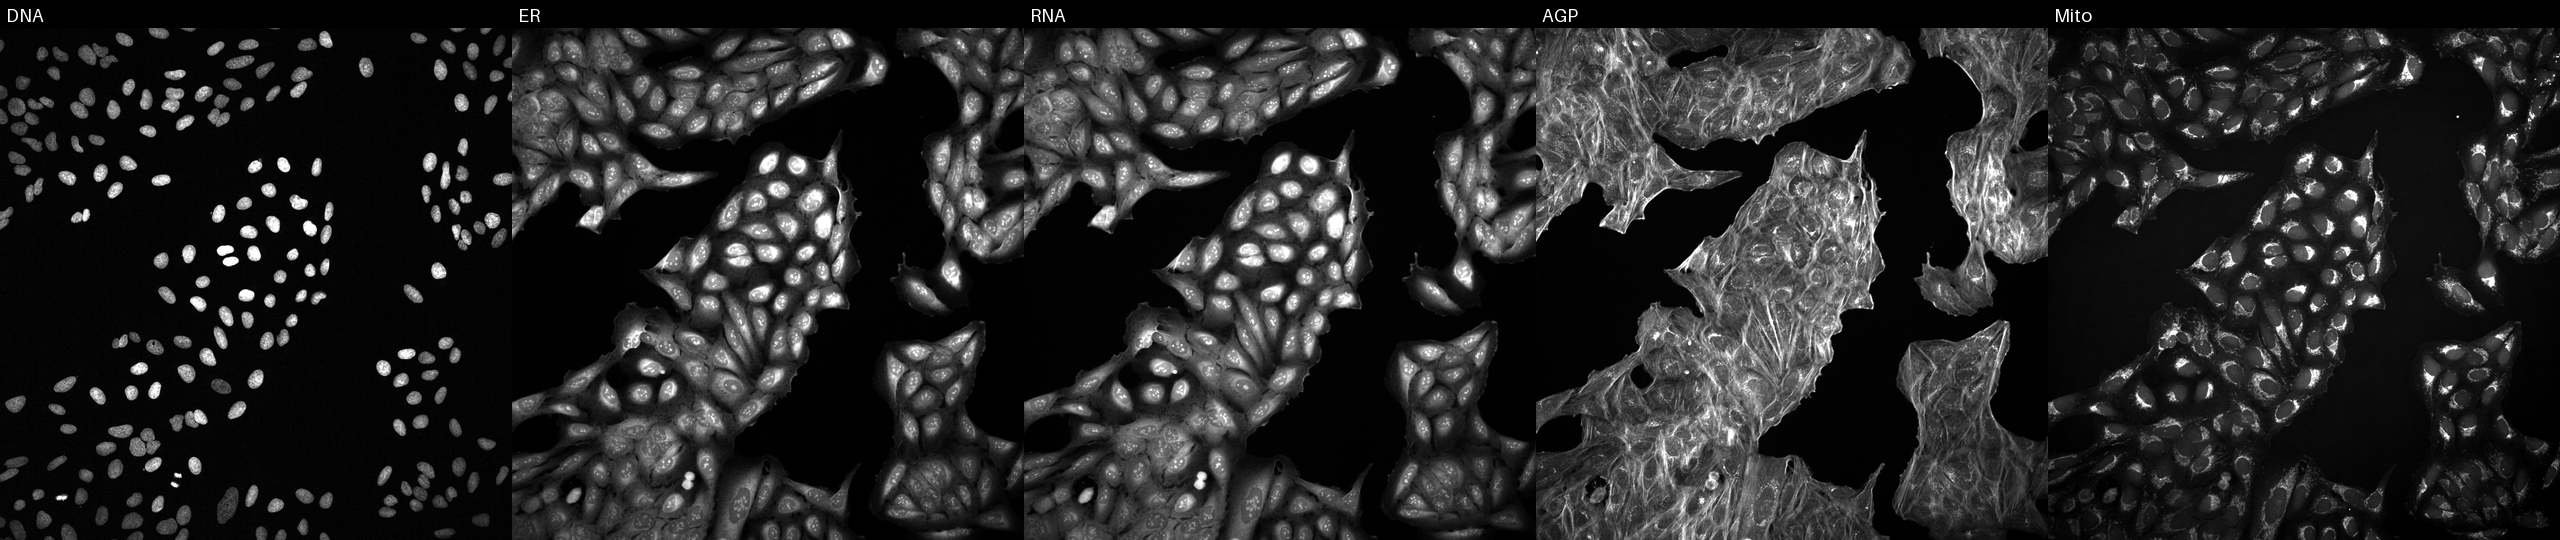
High-content fluorescence microscopy (Cell Painting). Cell line: U2OS. Perturbation: exposed to a small-molecule compound (InChIKey WAHPJBAGIMUMAI-UHFFFAOYSA-N) (JUMP id JCP2022_097485). Channels (left→right): Hoechst 33342, concanavalin A, SYTO 14, phalloidin and WGA, MitoTracker.